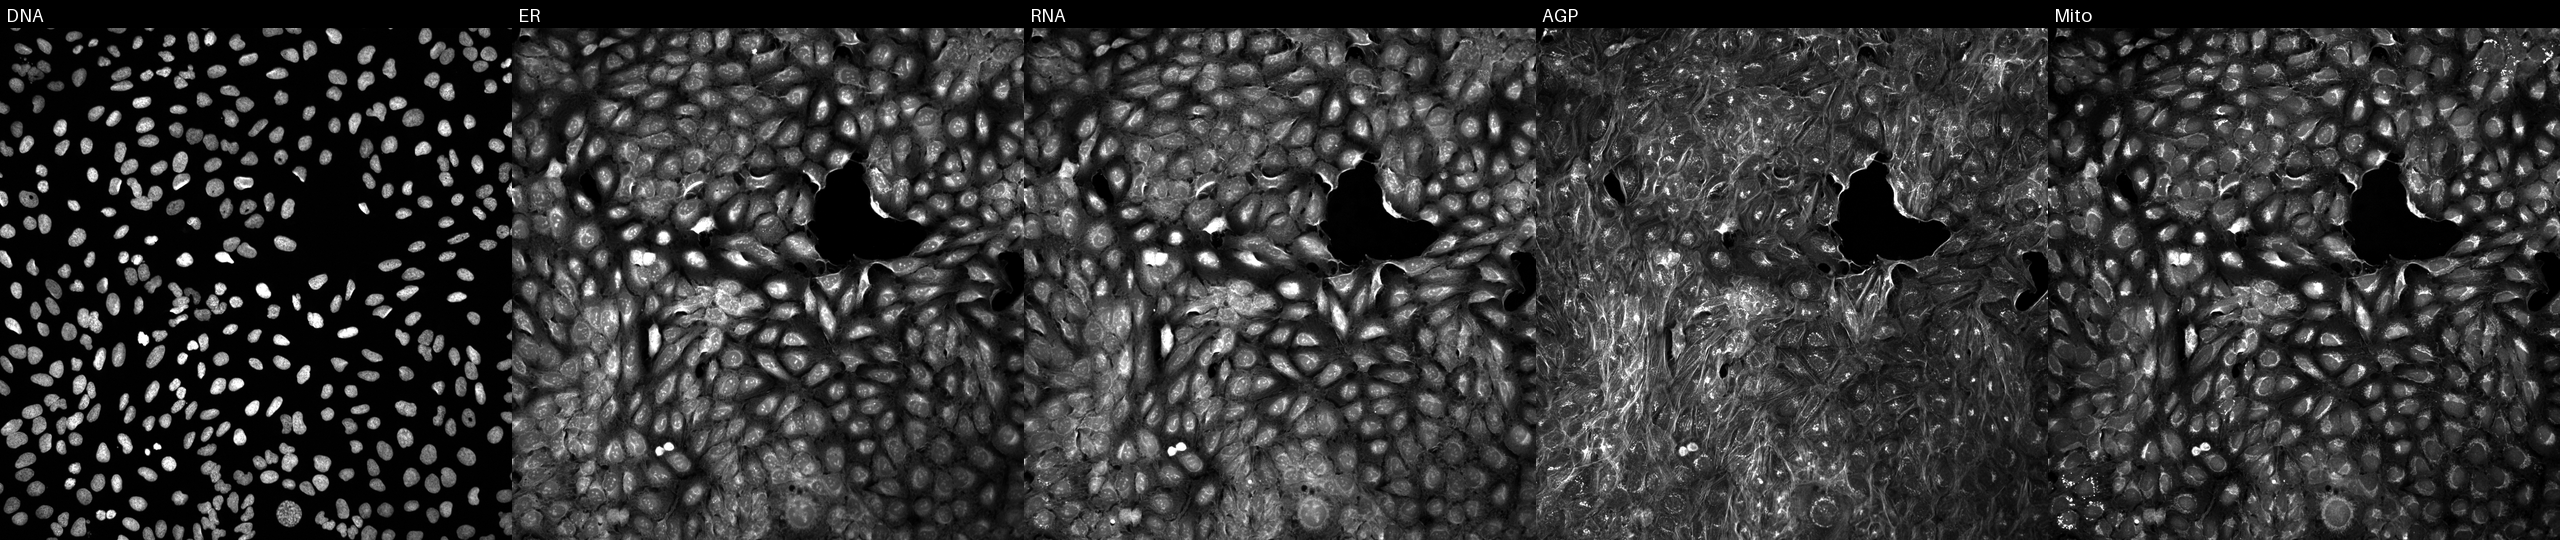
U2OS cells, Cell Painting assay, exposed to a small-molecule compound (InChIKey IIZSUFMQSDCWAH-UHFFFAOYSA-N) (JUMP id JCP2022_035369). Channels (left→right): Hoechst 33342, concanavalin A, SYTO 14, phalloidin and WGA, MitoTracker. Each panel is percentile-stretched 16-bit fluorescence. Source 5, plate APTJUM106, well O21.